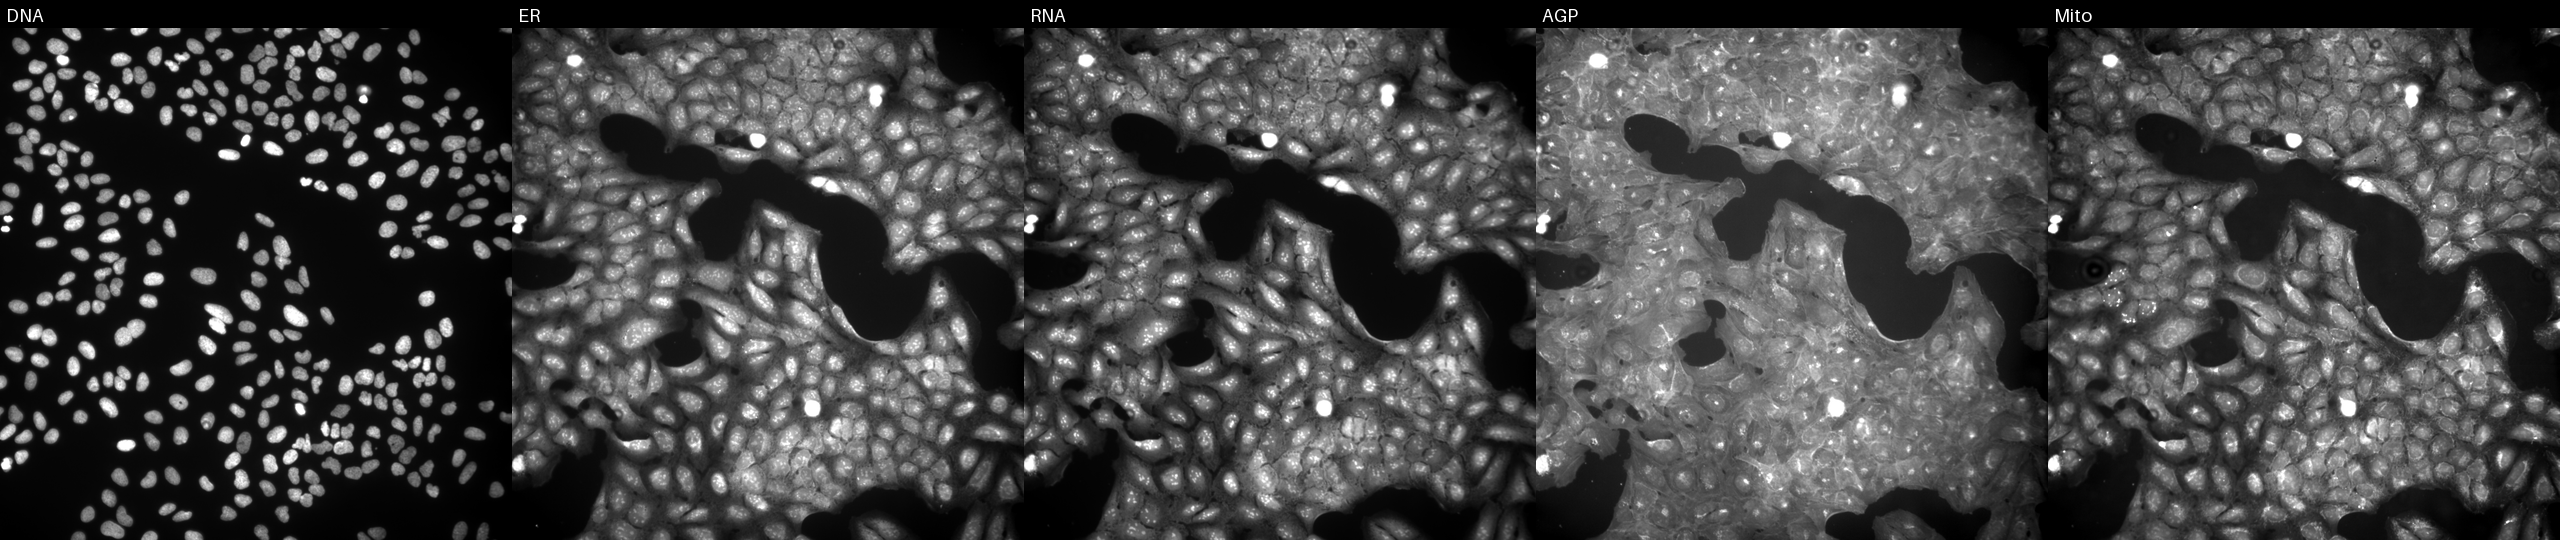
U2OS cells, Cell Painting assay, perturbed with a small-molecule compound (JUMP id JCP2022_037093). The five panels, left to right, show DNA, ER, RNA, AGP, and Mito. Each panel is percentile-stretched 16-bit fluorescence. Source 9, plate GR00003381, well B39.